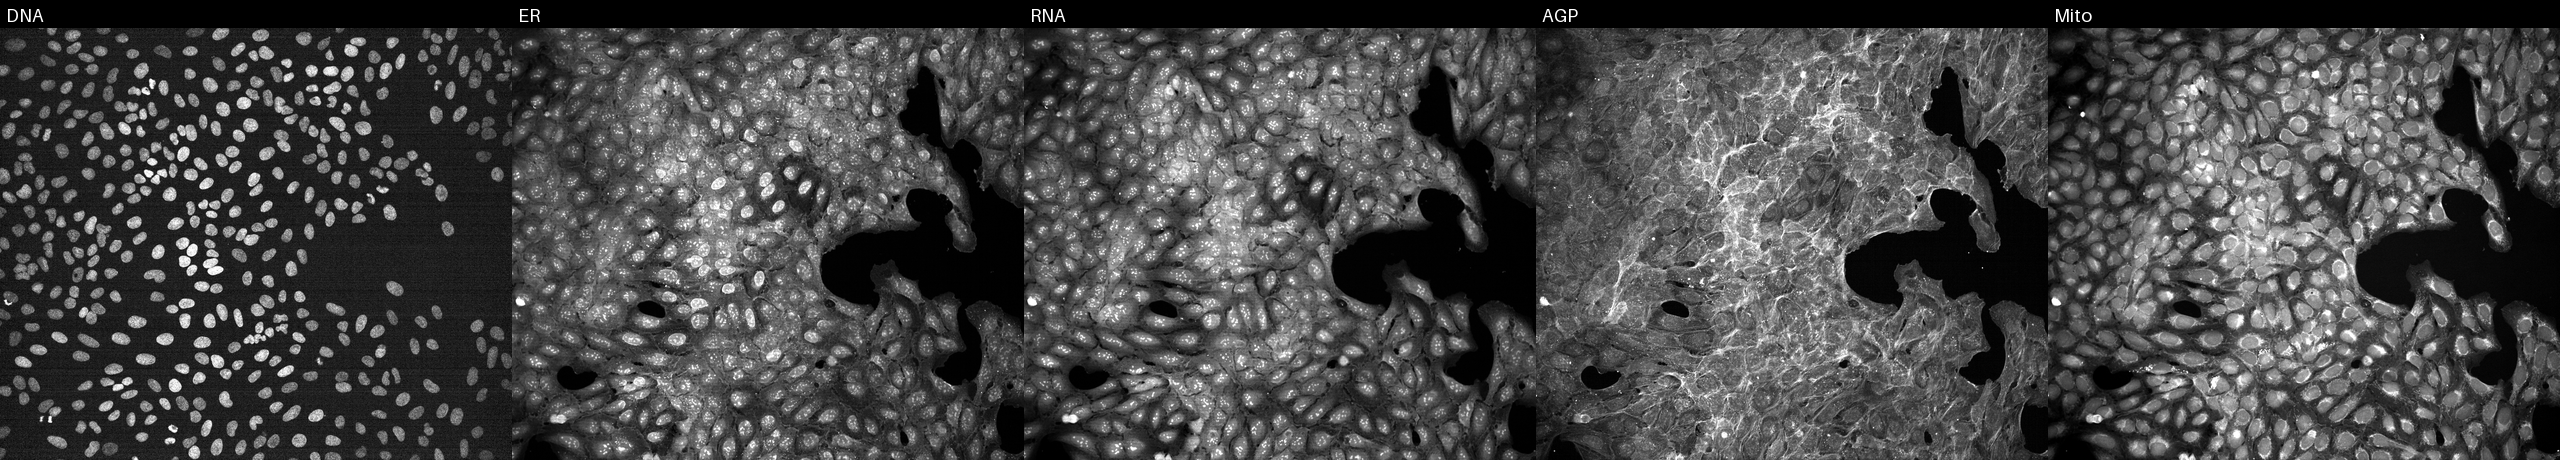
High-content fluorescence microscopy (Cell Painting). Cell line: U2OS. Perturbation: exposed to DMSO alone as a negative control (JUMP id JCP2022_033924). The five panels, left to right, show Hoechst 33342, concanavalin A, SYTO 14, phalloidin and WGA, MitoTracker.